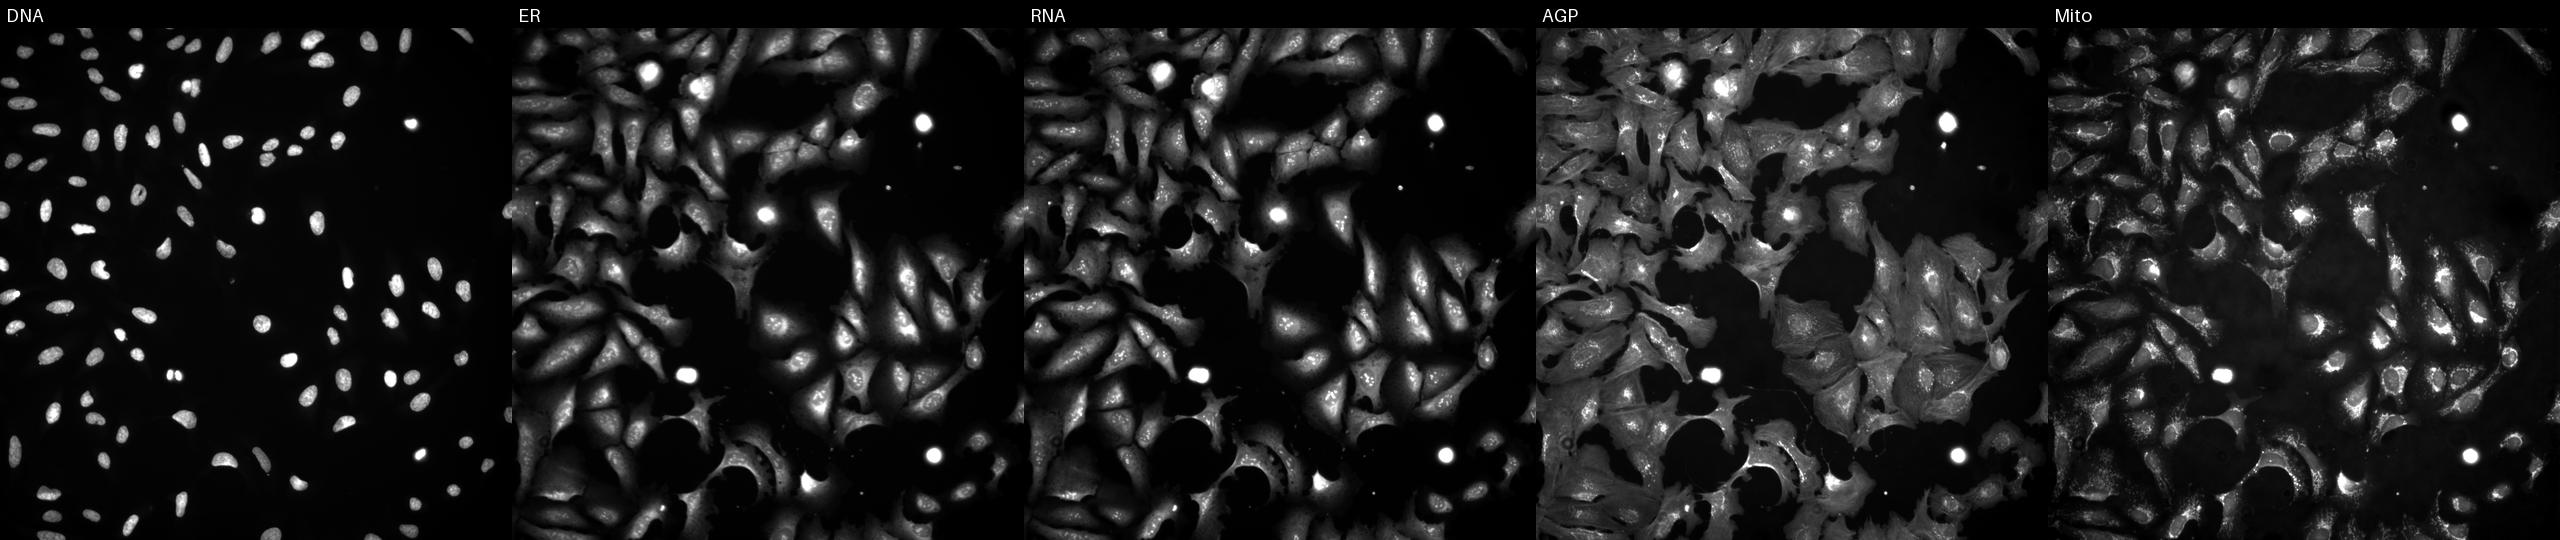
Five-channel Cell Painting image of U2OS cells with PTPRB overexpressed (ORF). Channels (left→right): DNA (nuclei); ER (endoplasmic reticulum); RNA (nucleoli and cytoplasmic RNA); AGP (actin cytoskeleton, Golgi, and plasma membrane); Mito (mitochondria).